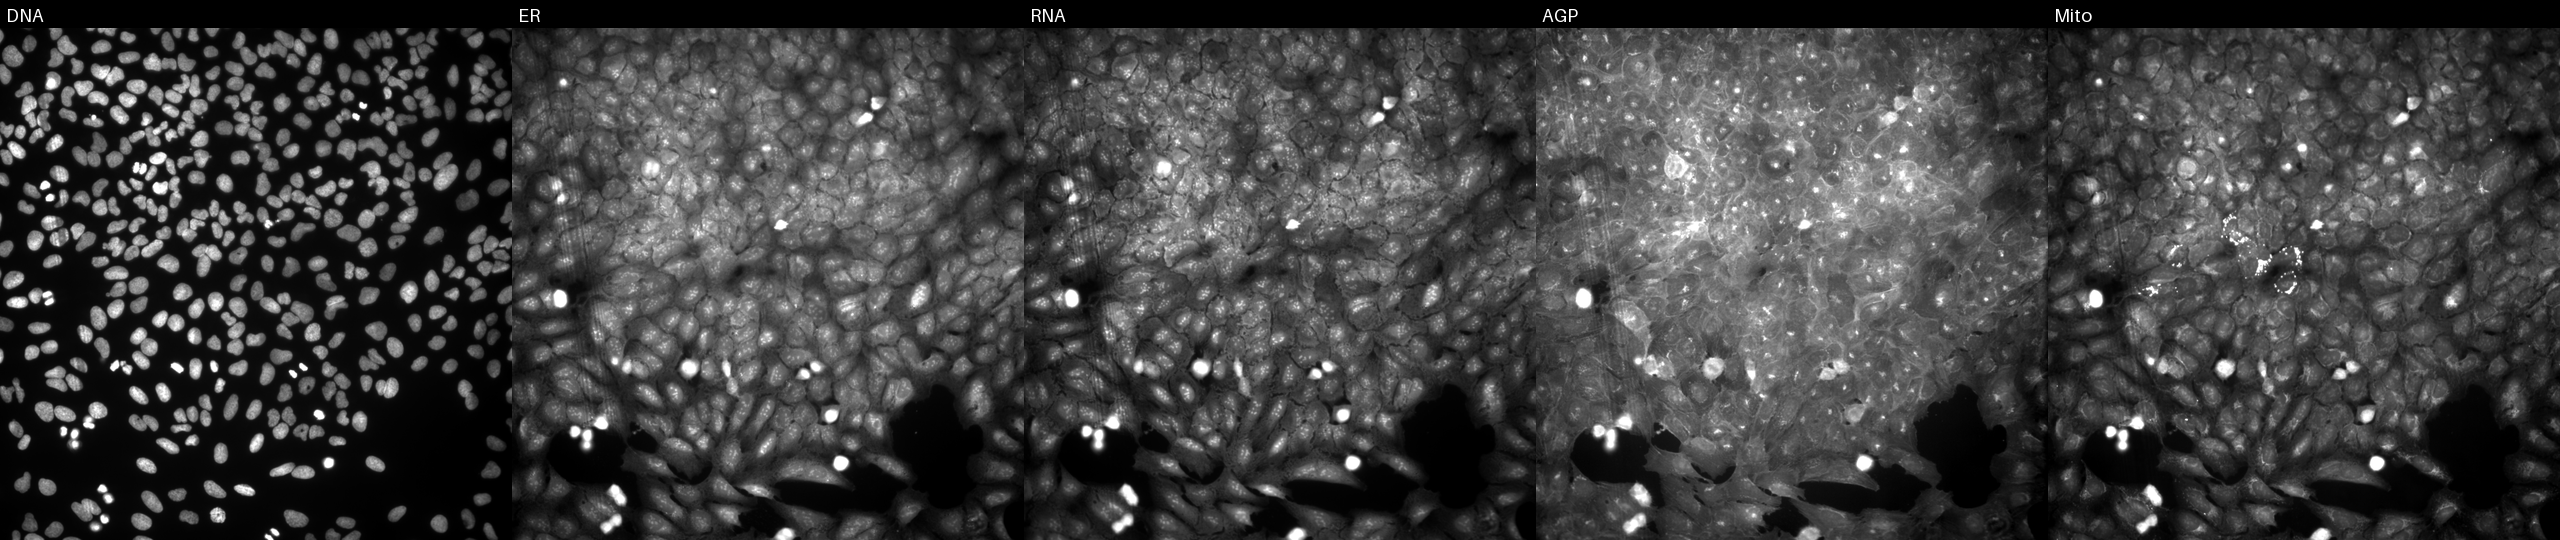
Five-channel Cell Painting image of U2OS cells treated with a small-molecule compound (InChIKey RZWVBSYMPVCZNJ-UHFFFAOYSA-N). From left to right: Hoechst 33342, concanavalin A, SYTO 14, phalloidin and WGA, MitoTracker. Source 9, plate GR00003382, well U28.